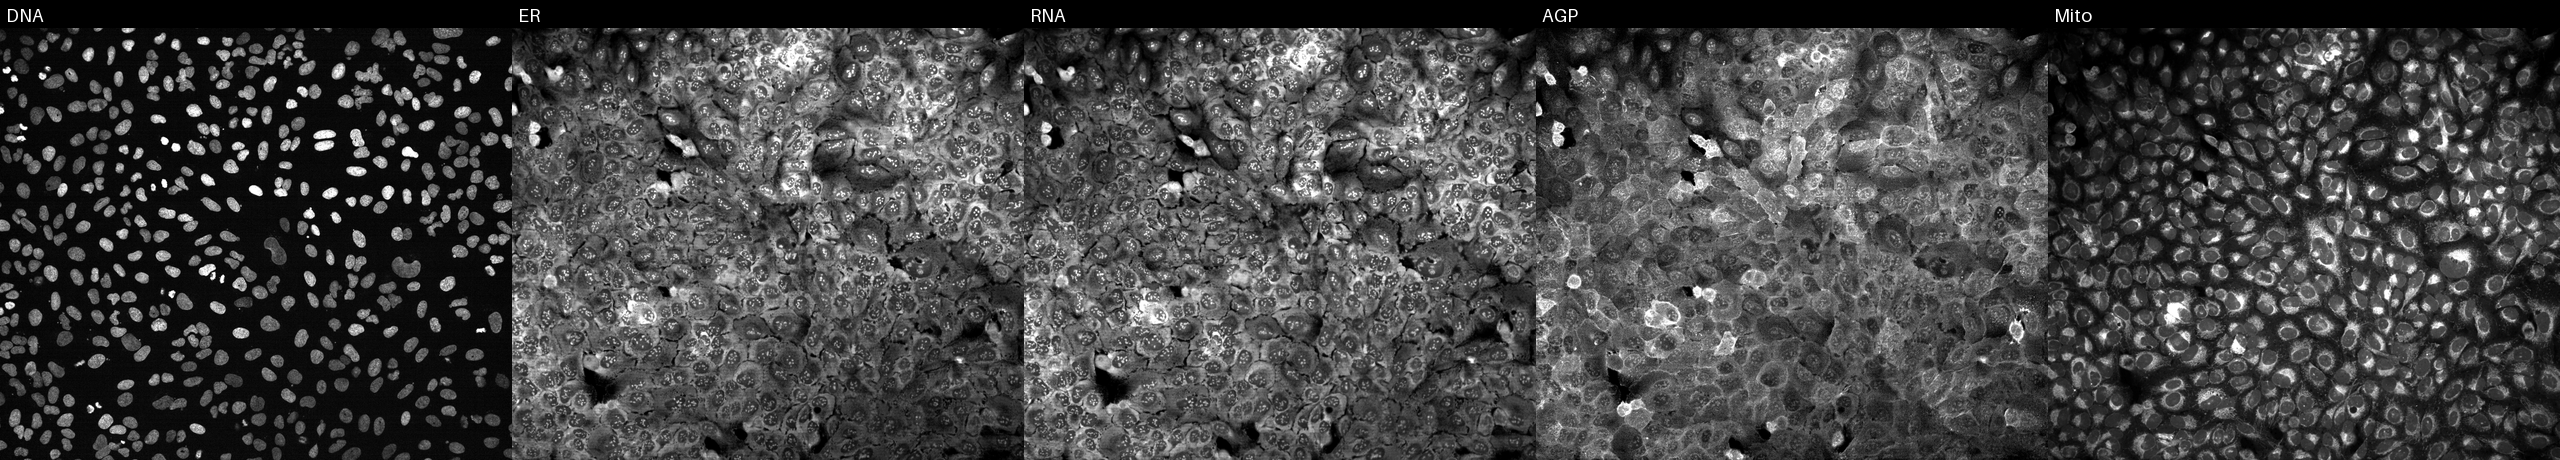
U2OS cells, Cell Painting assay, following CRISPR knockout of APOB. From left to right: Hoechst 33342, concanavalin A, SYTO 14, phalloidin and WGA, MitoTracker. Each panel is percentile-stretched 16-bit fluorescence.